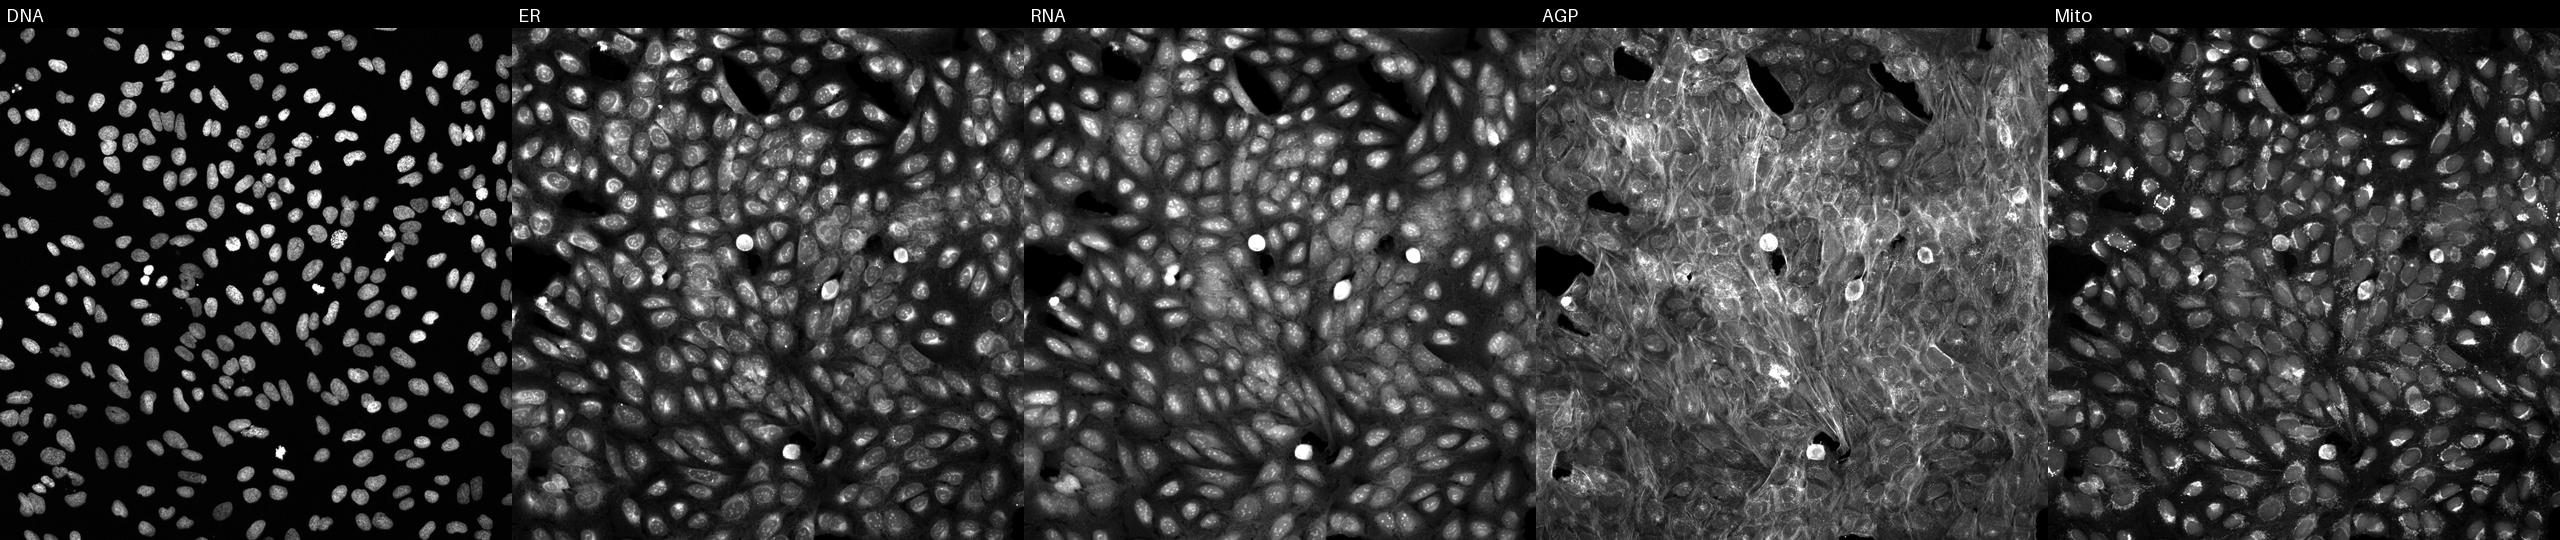
U2OS cells, Cell Painting assay, treated with DMSO vehicle only (negative control) (JUMP id JCP2022_033924). The five panels, left to right, show DNA (nuclei); ER (endoplasmic reticulum); RNA (nucleoli and cytoplasmic RNA); AGP (actin cytoskeleton, Golgi, and plasma membrane); Mito (mitochondria). Each panel is percentile-stretched 16-bit fluorescence.